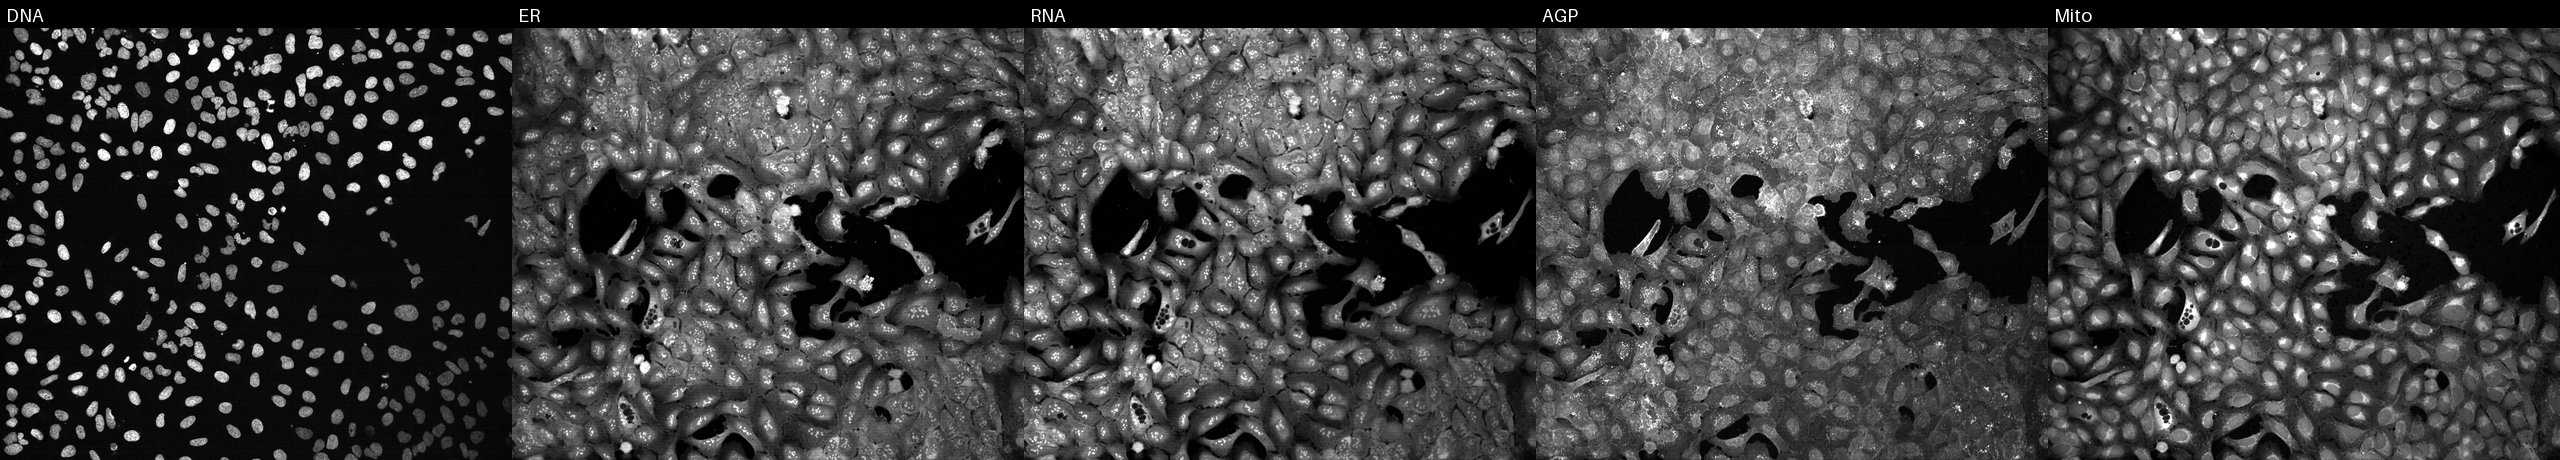
High-content fluorescence microscopy (Cell Painting). Cell line: U2OS. Perturbation: following CRISPR knockout of DGAT2. Channels (left→right): Hoechst 33342, concanavalin A, SYTO 14, phalloidin and WGA, MitoTracker.